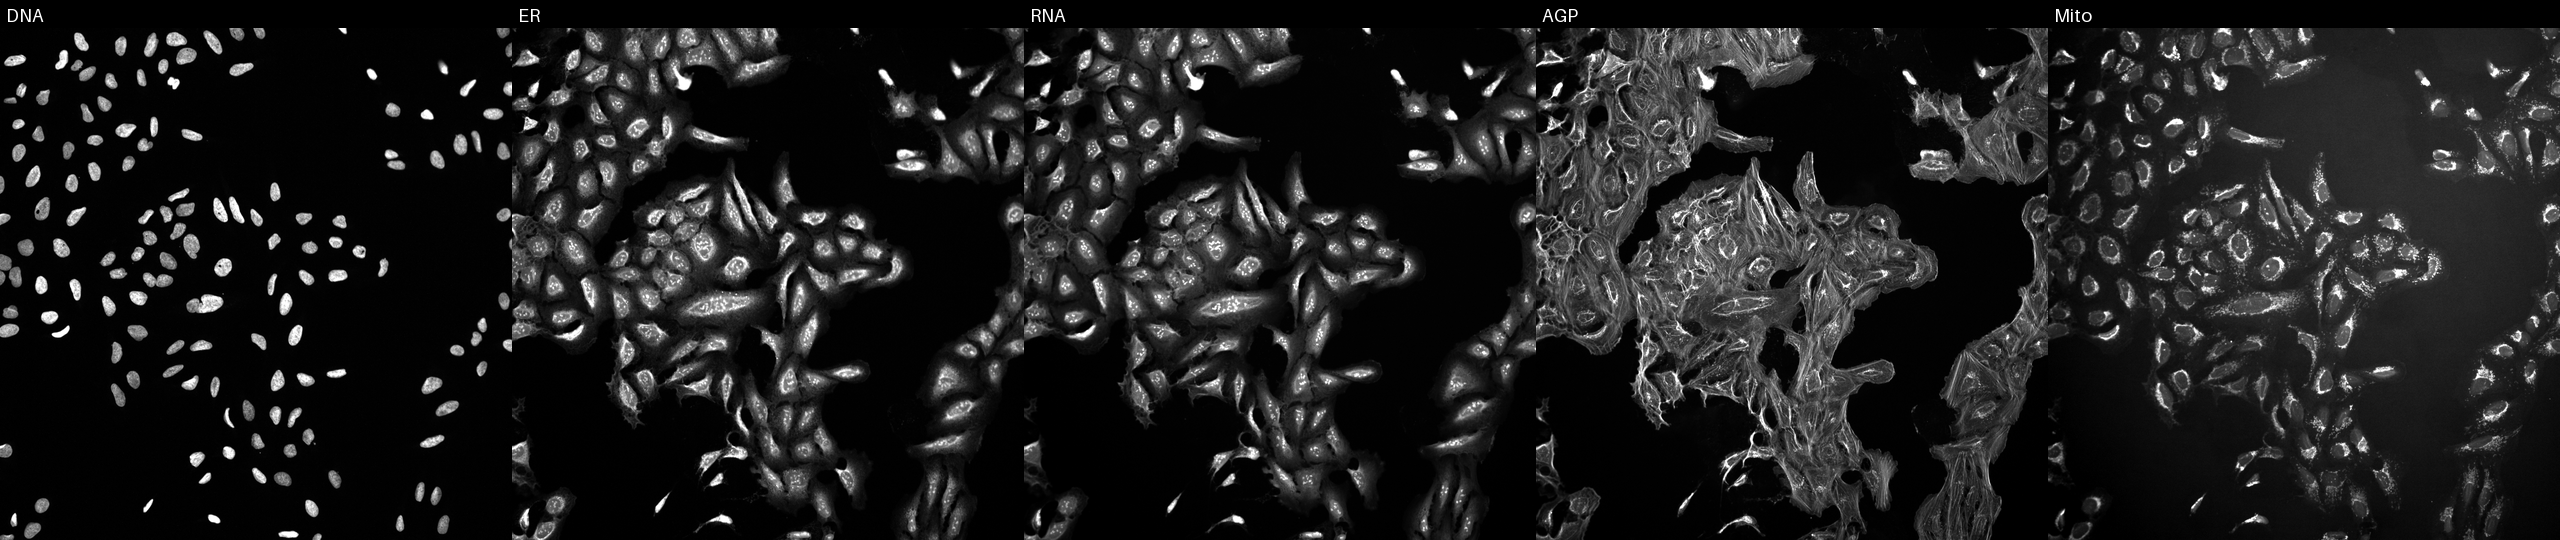
Five-channel Cell Painting image of U2OS cells treated with a small-molecule compound (InChIKey CKTSBUTUHBMZGZ-UHFFFAOYSA-N) (JUMP id JCP2022_011759). From left to right: Hoechst 33342, concanavalin A, SYTO 14, phalloidin and WGA, MitoTracker.